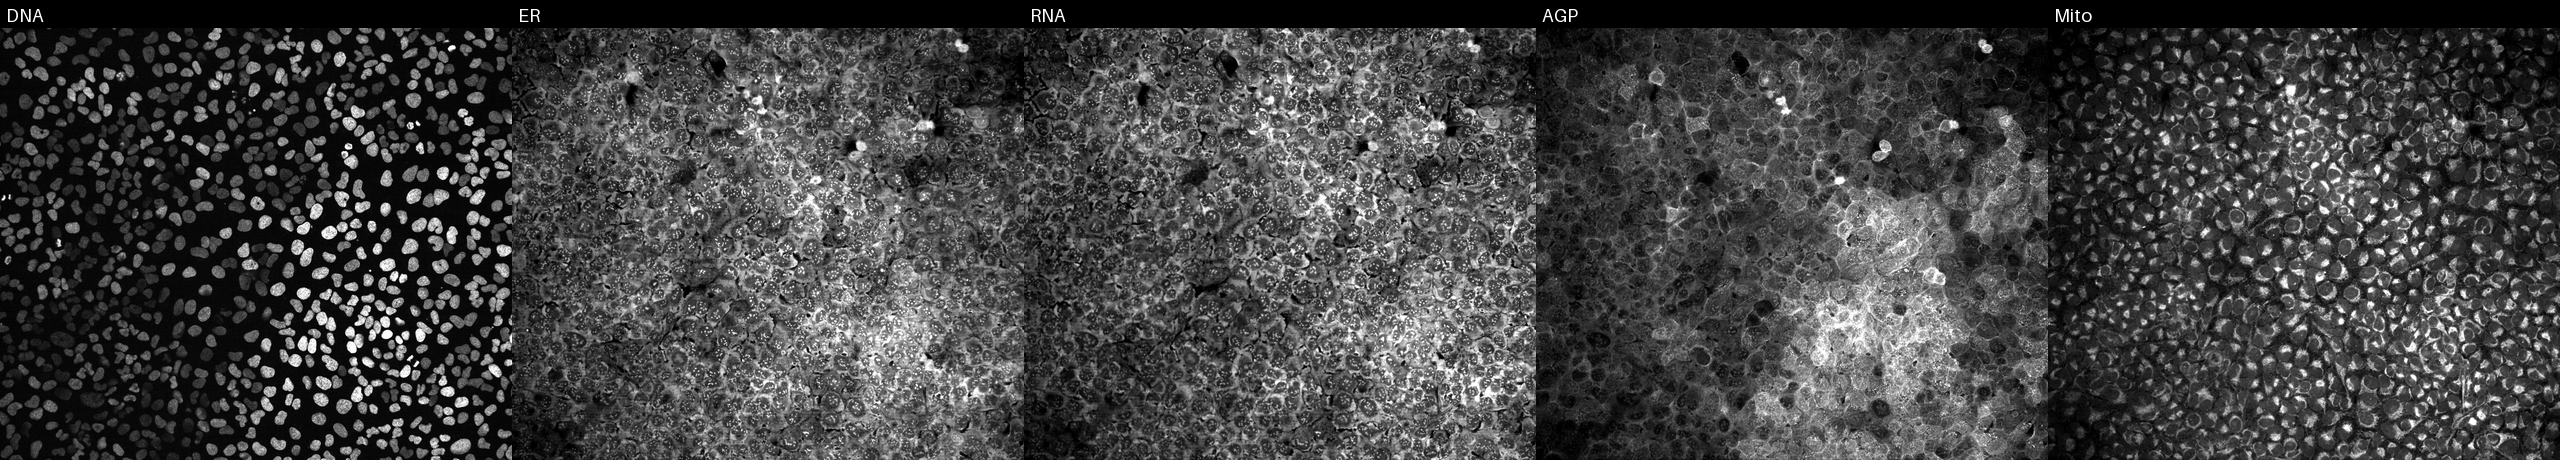
Panels show, left to right, DNA (nuclei); ER (endoplasmic reticulum); RNA (nucleoli and cytoplasmic RNA); AGP (actin cytoskeleton, Golgi, and plasma membrane); Mito (mitochondria). U2OS osteosarcoma cells exposed to DMSO alone as a negative control (JUMP id JCP2022_033924). Cell Painting assay, JUMP-CP dataset.